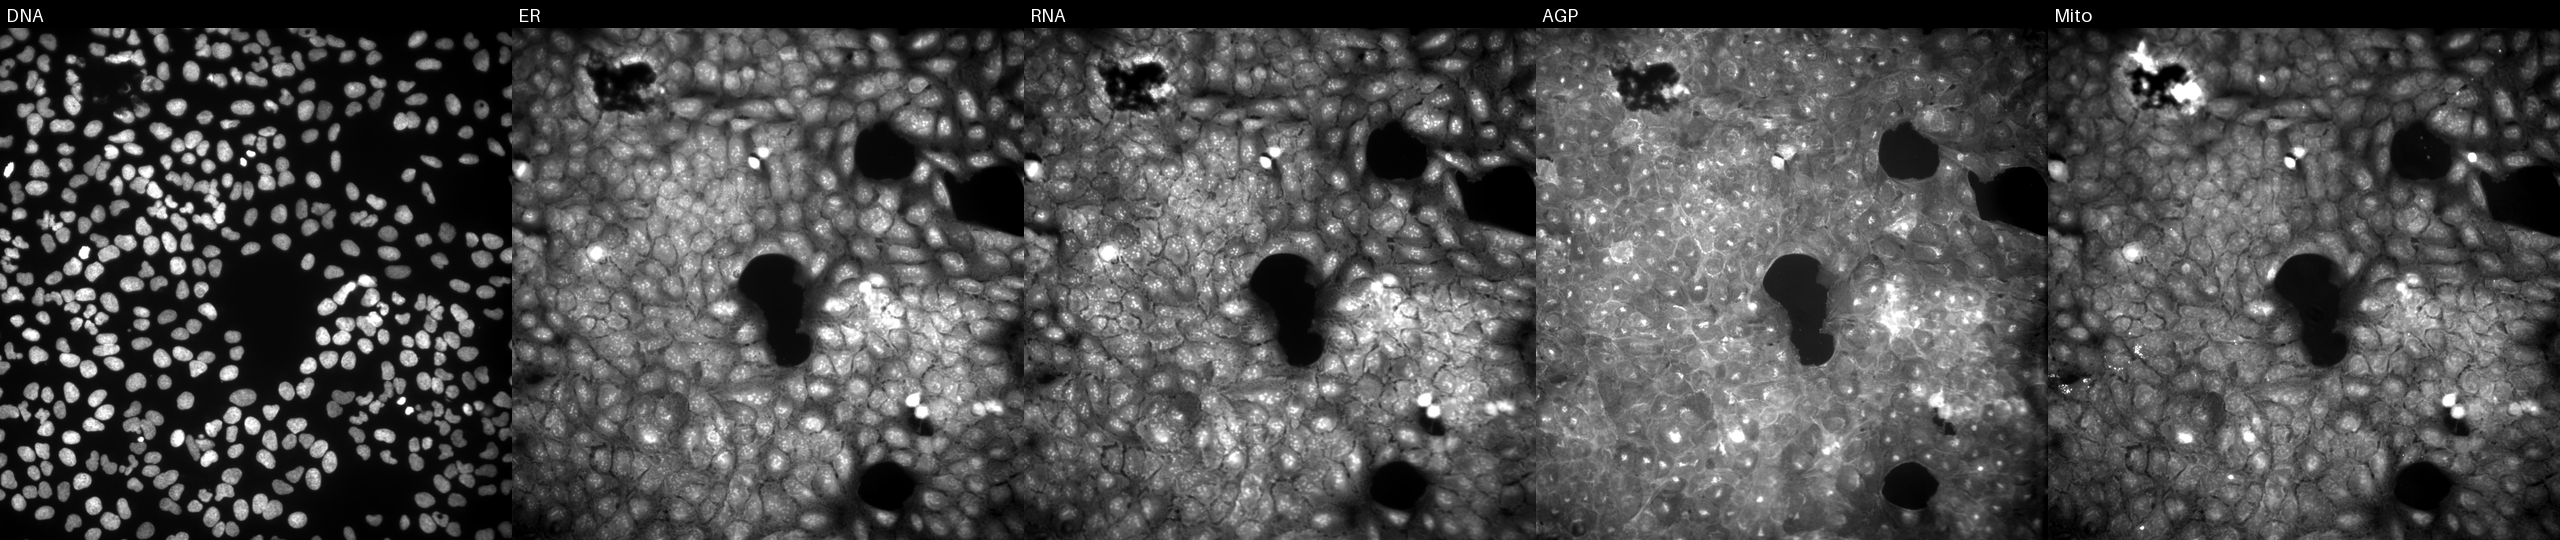
Five-channel Cell Painting image of U2OS cells exposed to a small-molecule compound (InChIKey WCQAJZQREZFOLE-UHFFFAOYSA-N) [SMILES: Cn1c(=O)c2c([nH]c(=S)n2Cc2ccccc2Cl)n(C)c1=O] (JUMP id JCP2022_097902). The five panels, left to right, show DNA, ER, RNA, AGP, and Mito. Source 9, plate GR00003381, well AE27.